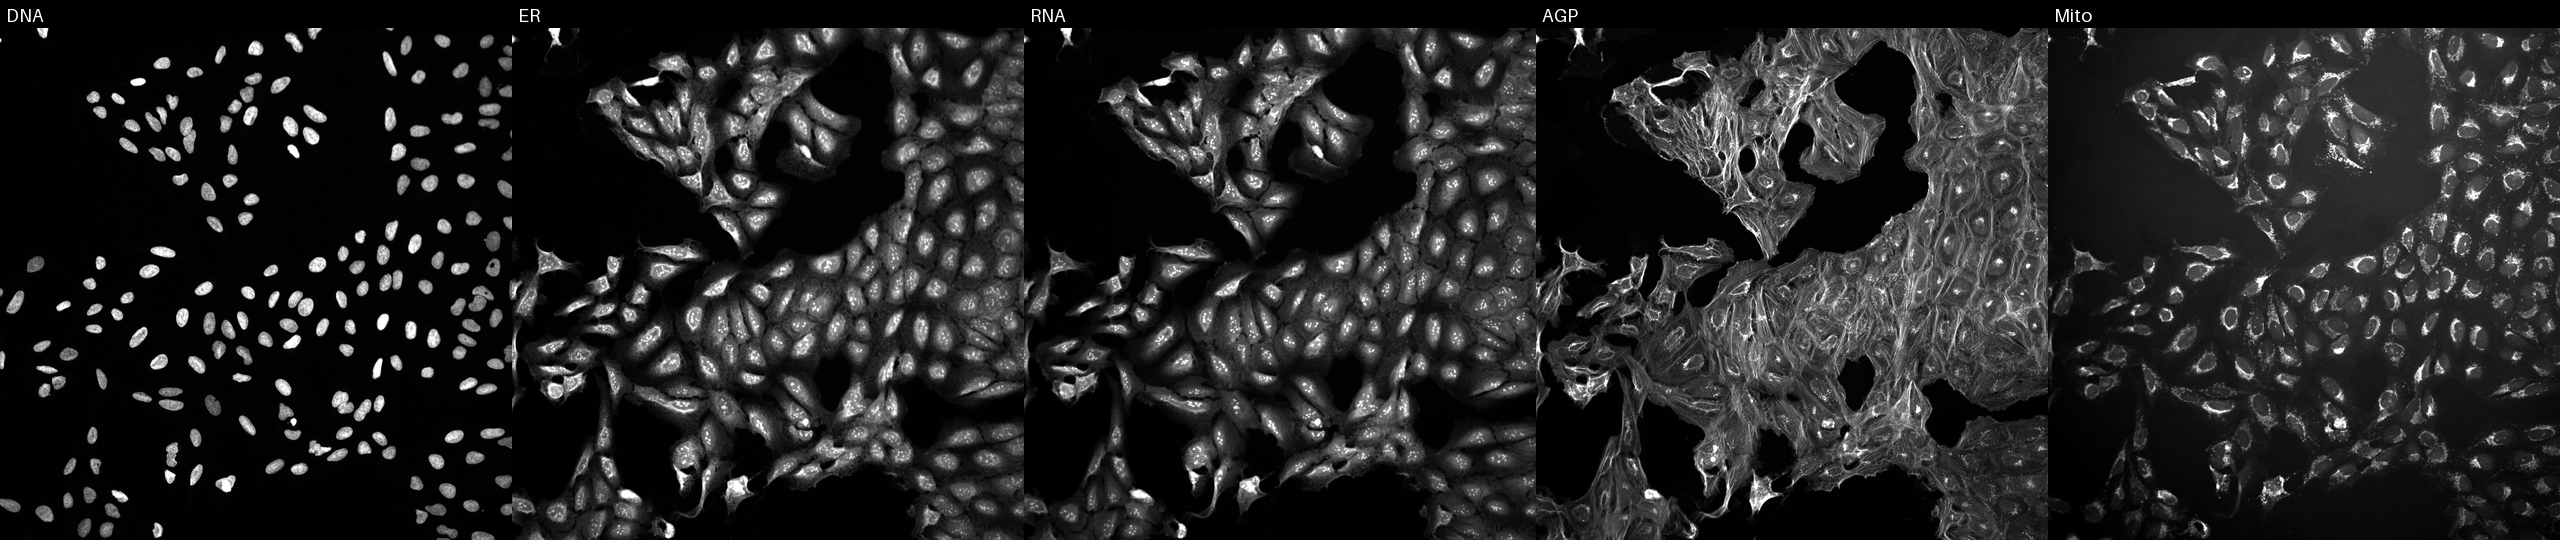
High-content fluorescence microscopy (Cell Painting). Cell line: U2OS. Perturbation: exposed to a small-molecule compound (InChIKey QNQZWEGMKJBHEM-UHFFFAOYSA-N). Channels (left→right): DNA (nuclei); ER (endoplasmic reticulum); RNA (nucleoli and cytoplasmic RNA); AGP (actin cytoskeleton, Golgi, and plasma membrane); Mito (mitochondria). Source 10, plate Dest210726-160150, well E17.